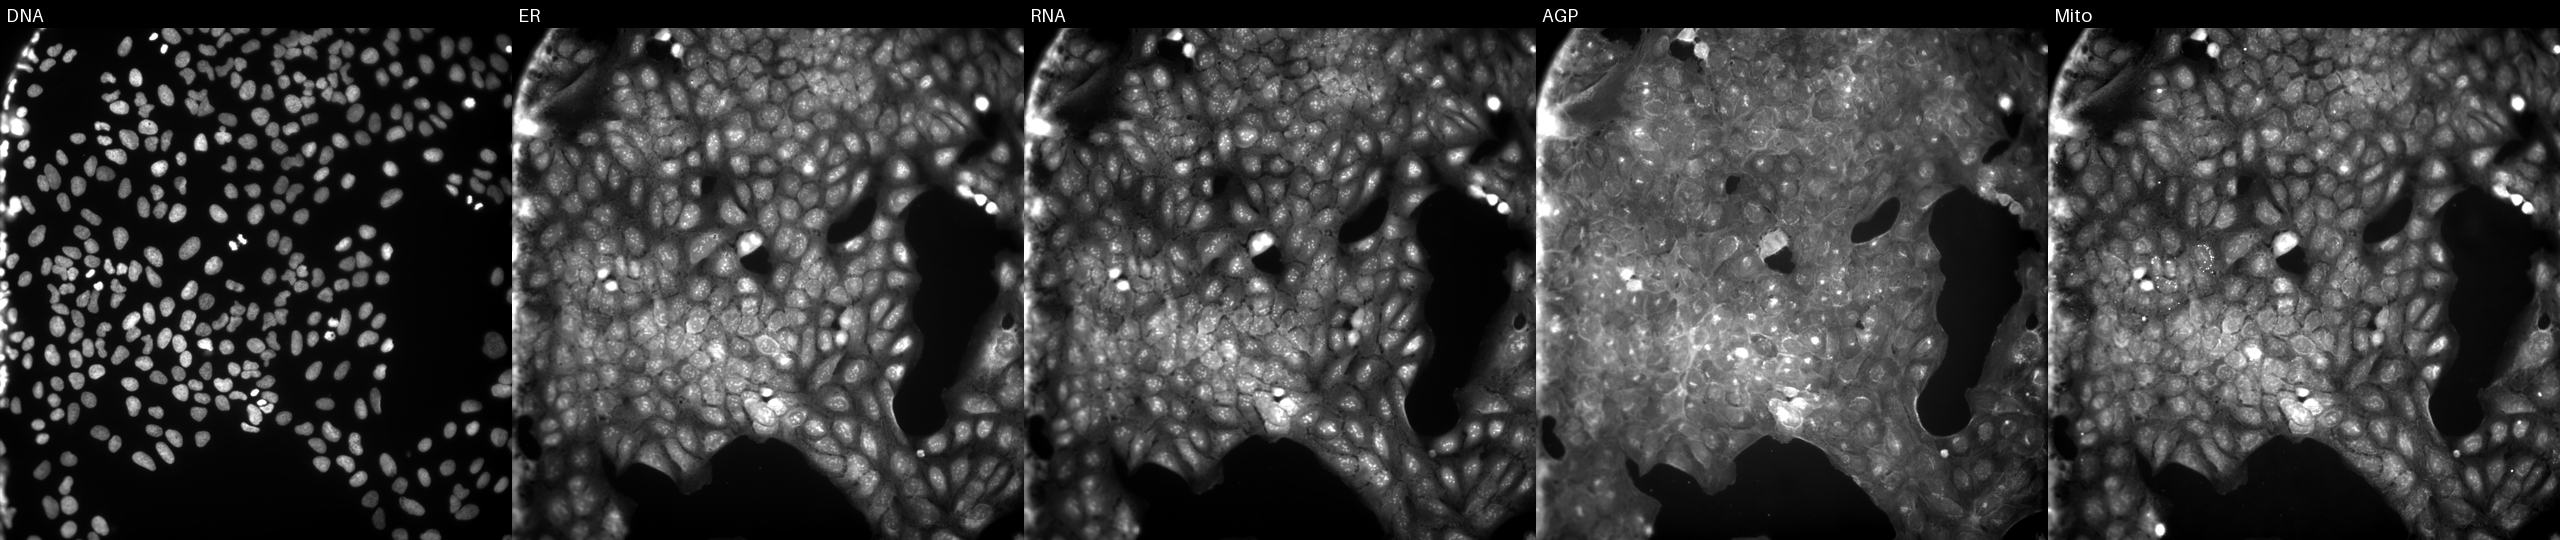
This image strip shows the five Cell Painting channels for a single field of U2OS cells treated with a small-molecule compound (InChIKey FQOZQDKTVSAADQ-UHFFFAOYSA-N) (JUMP id JCP2022_022319). From left to right: DNA, ER, RNA, AGP, and Mito. Source 9, plate GR00003381, well U04.